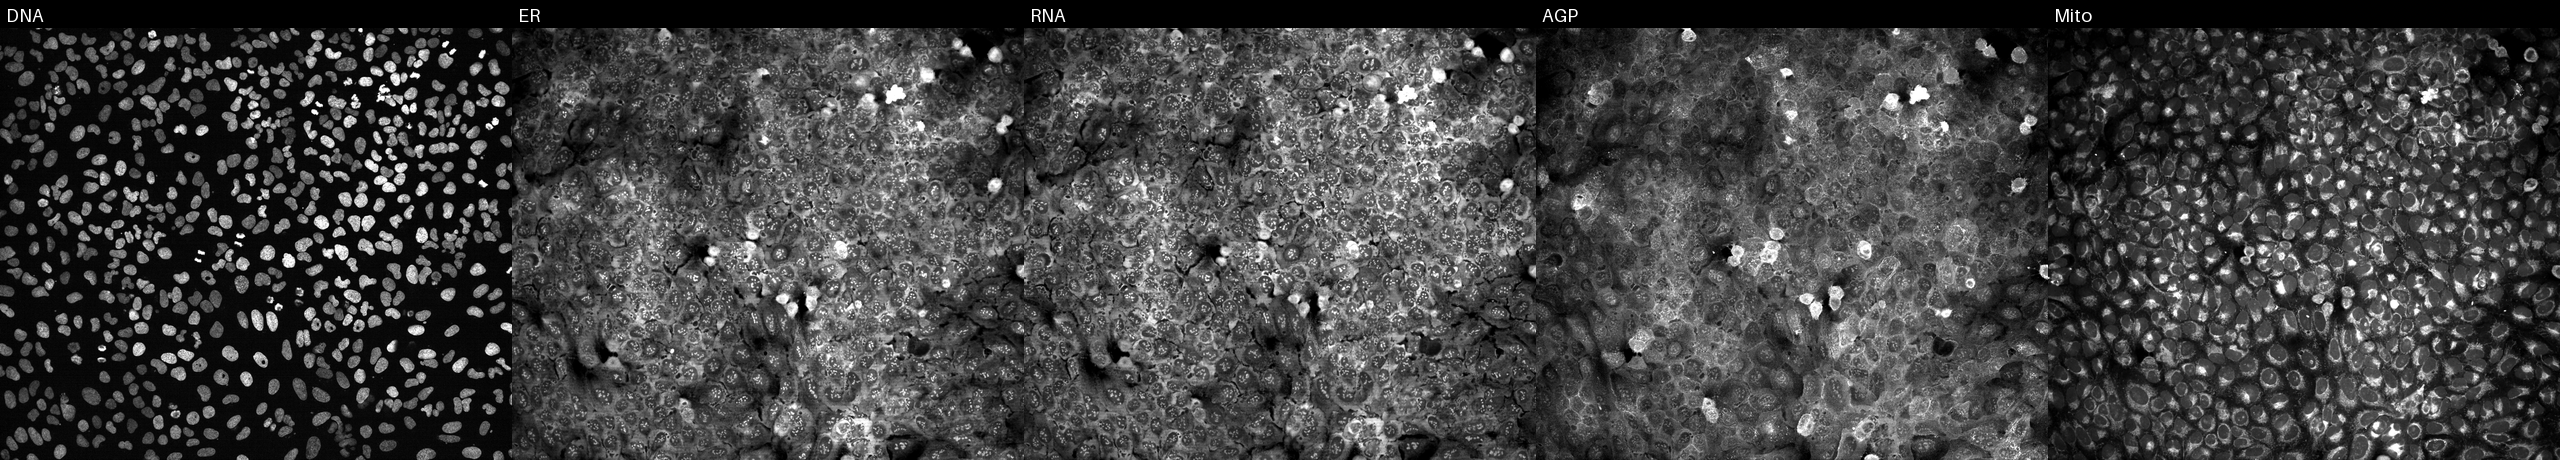
U2OS cells, Cell Painting assay, with DDAH1 knocked out by CRISPR (JUMP id JCP2022_801706). Panels show, left to right, DNA, ER, RNA, AGP, and Mito. Each panel is percentile-stretched 16-bit fluorescence.